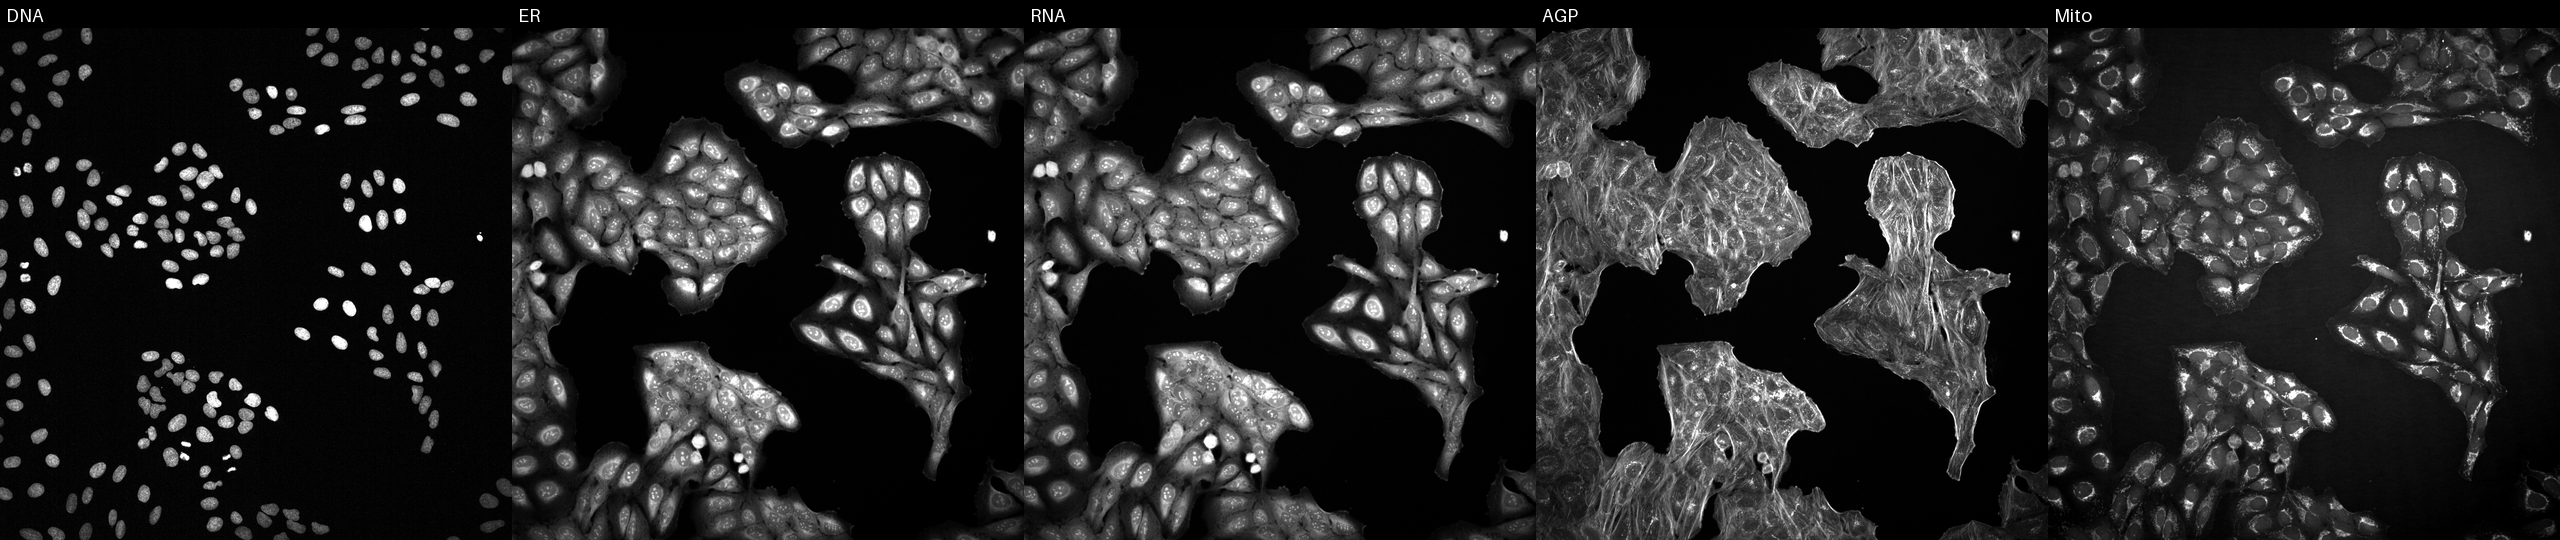
U2OS cells, Cell Painting assay, perturbed with a small-molecule compound (InChIKey IDTRFEMLPZSKLJ-UHFFFAOYSA-N) [SMILES: Cc1ccc(C(=O)Cc2nc(O)cs2)cc1]. Panels show, left to right, DNA (nuclei); ER (endoplasmic reticulum); RNA (nucleoli and cytoplasmic RNA); AGP (actin cytoskeleton, Golgi, and plasma membrane); Mito (mitochondria). Each panel is percentile-stretched 16-bit fluorescence. Source 2, plate 1053601756, well C18.